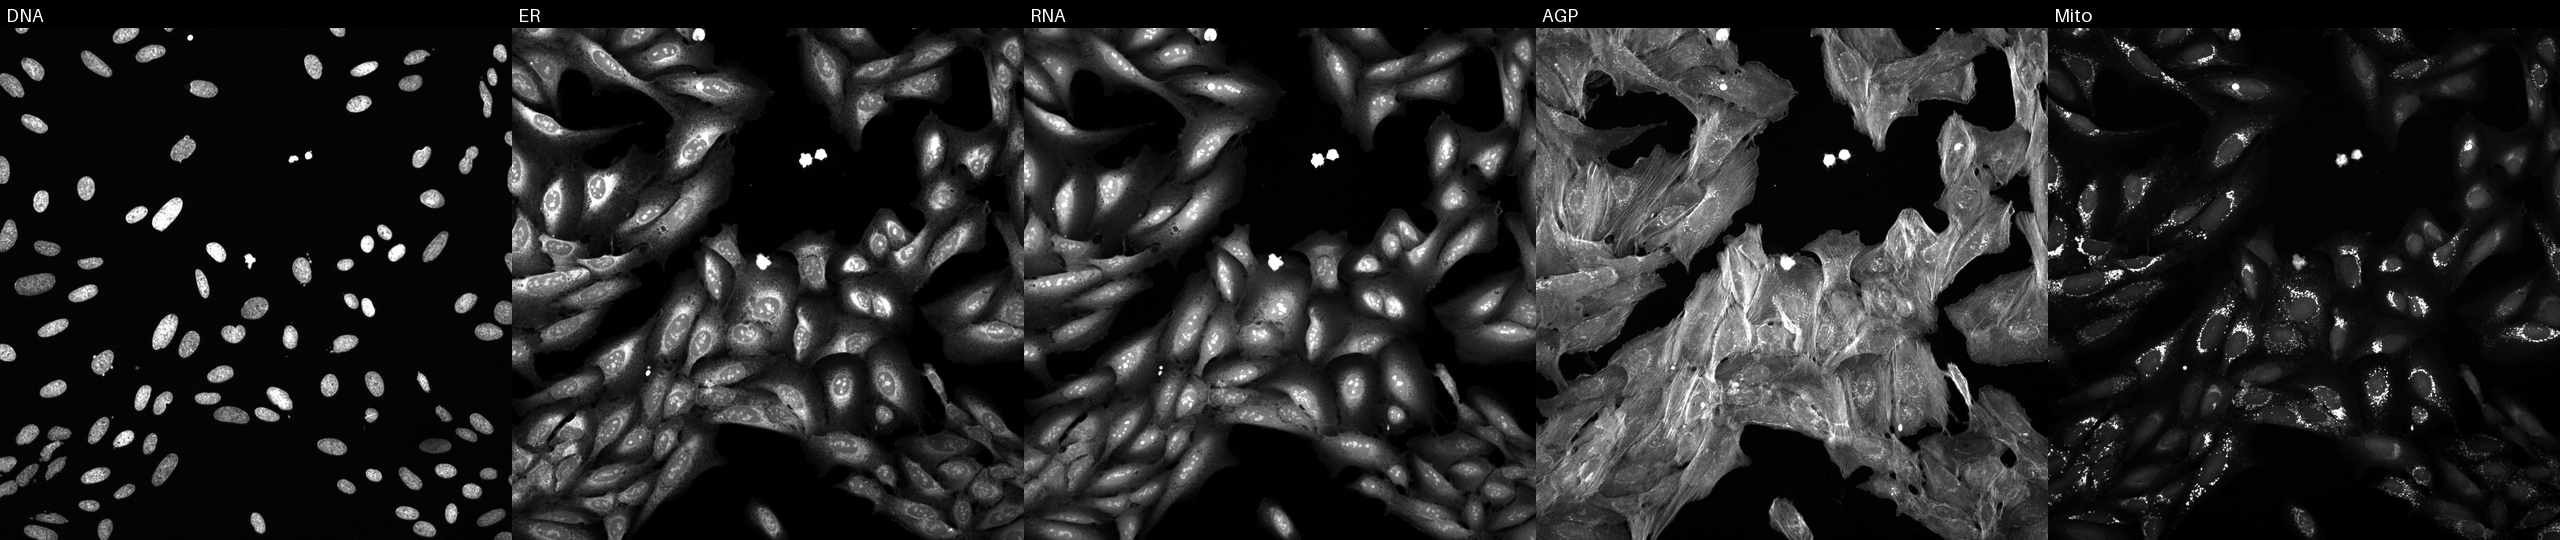
Five-channel Cell Painting image of U2OS cells perturbed with a small-molecule compound (InChIKey NQQBNZBOOHHVQP-UHFFFAOYSA-N) (JUMP id JCP2022_060734). Channels (left→right): DNA, ER, RNA, AGP, and Mito.